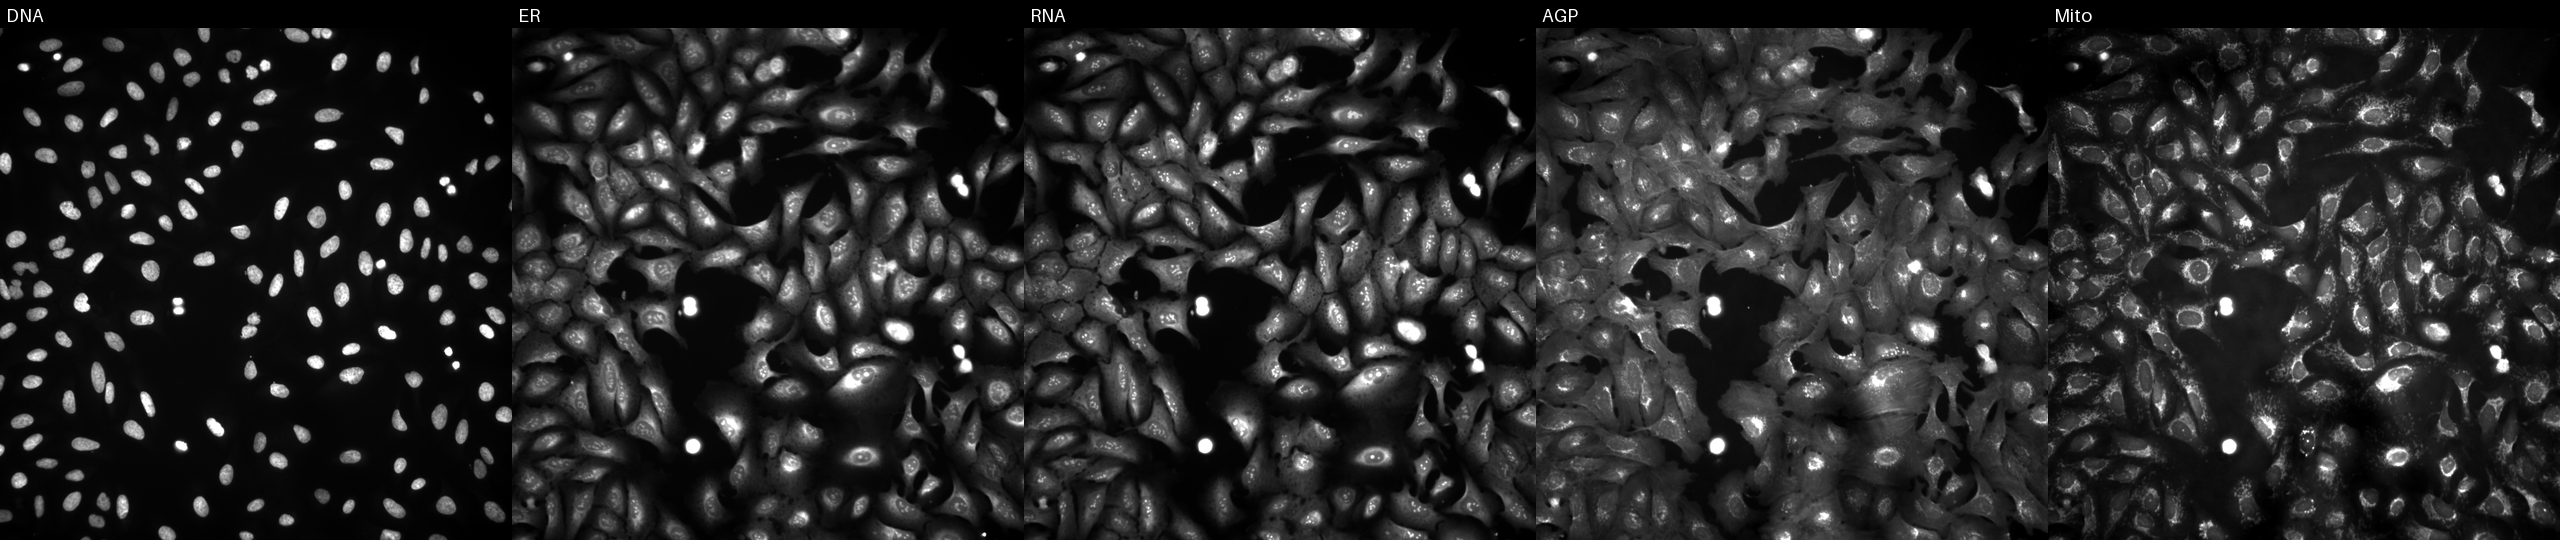
JUMP Cell Painting — ORF plate. U2OS cells with MRPL13 overexpressed (ORF) (JUMP id JCP2022_902874). The five panels, left to right, show DNA (nuclei); ER (endoplasmic reticulum); RNA (nucleoli and cytoplasmic RNA); AGP (actin cytoskeleton, Golgi, and plasma membrane); Mito (mitochondria). Source 4, plate BR00121543, well B06.